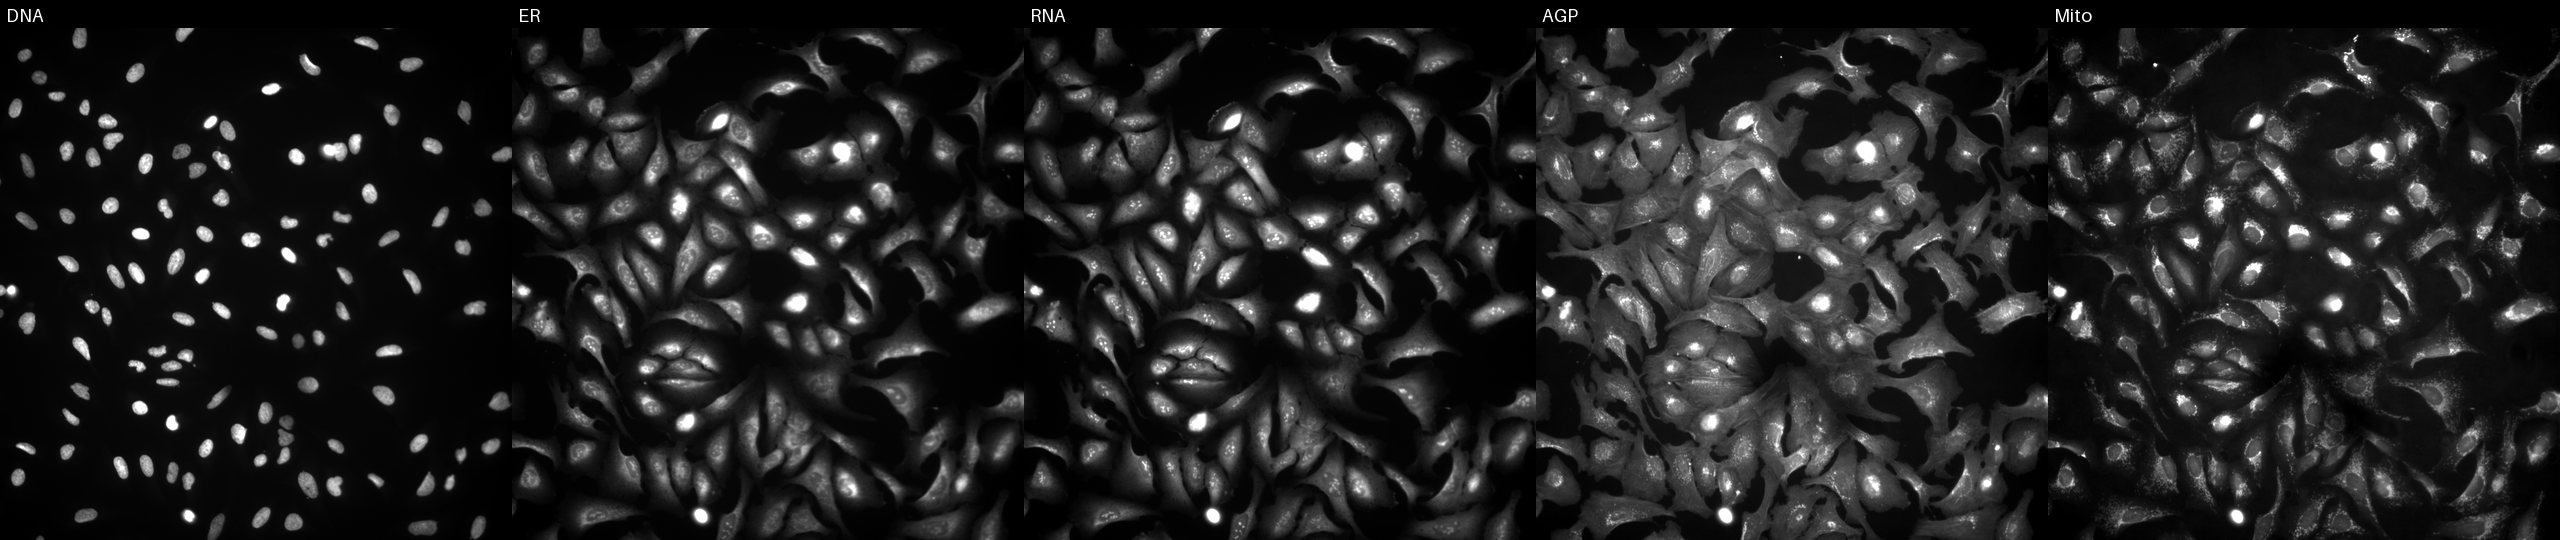
Five-channel Cell Painting image of U2OS cells transduced with an ORF construct for OSTN. The five panels, left to right, show Hoechst 33342, concanavalin A, SYTO 14, phalloidin and WGA, MitoTracker.